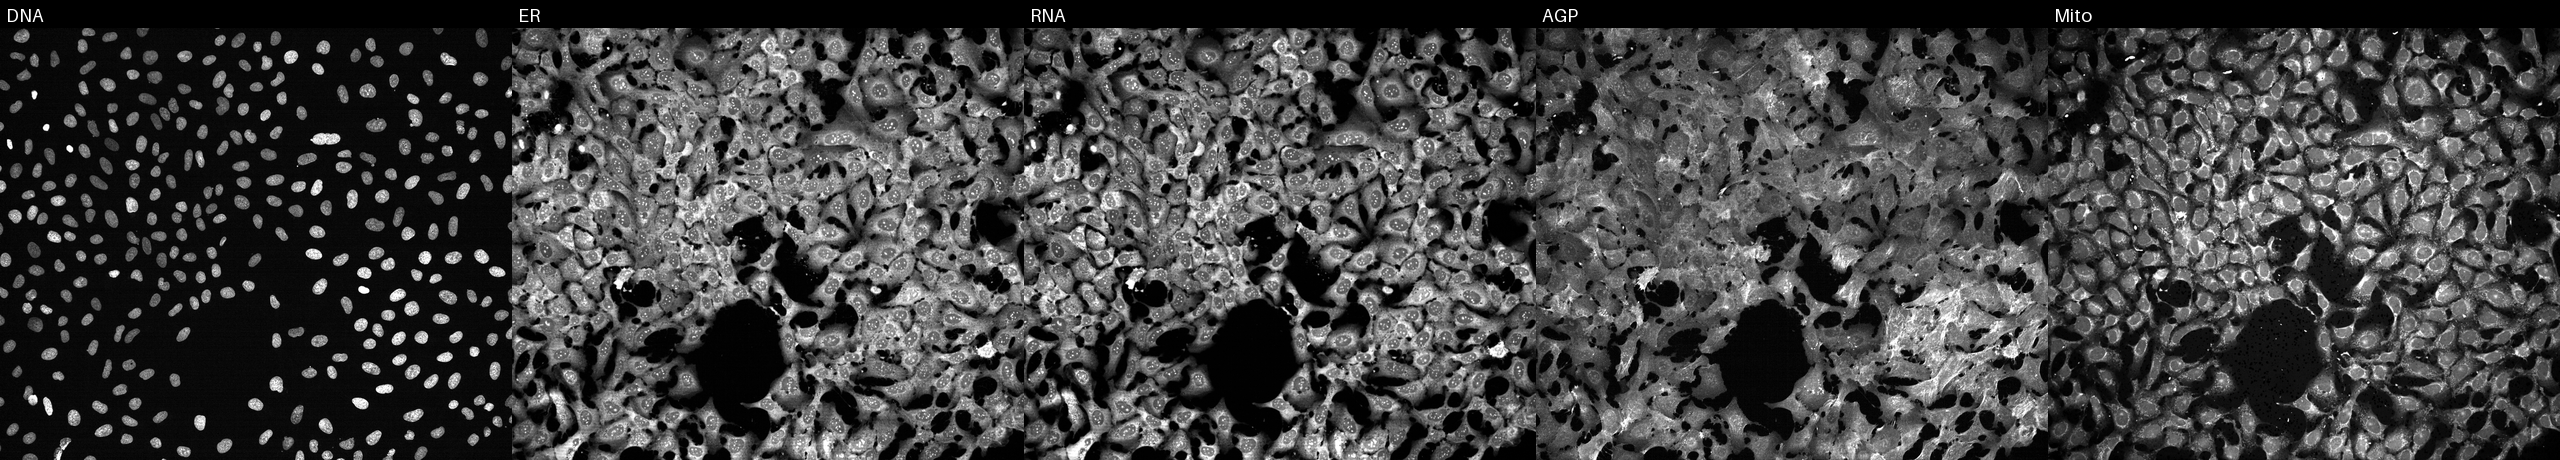
High-content fluorescence microscopy (Cell Painting). Cell line: U2OS. Perturbation: exposed to the positive-control compound FK-866. Panels show, left to right, DNA (nuclei); ER (endoplasmic reticulum); RNA (nucleoli and cytoplasmic RNA); AGP (actin cytoskeleton, Golgi, and plasma membrane); Mito (mitochondria).